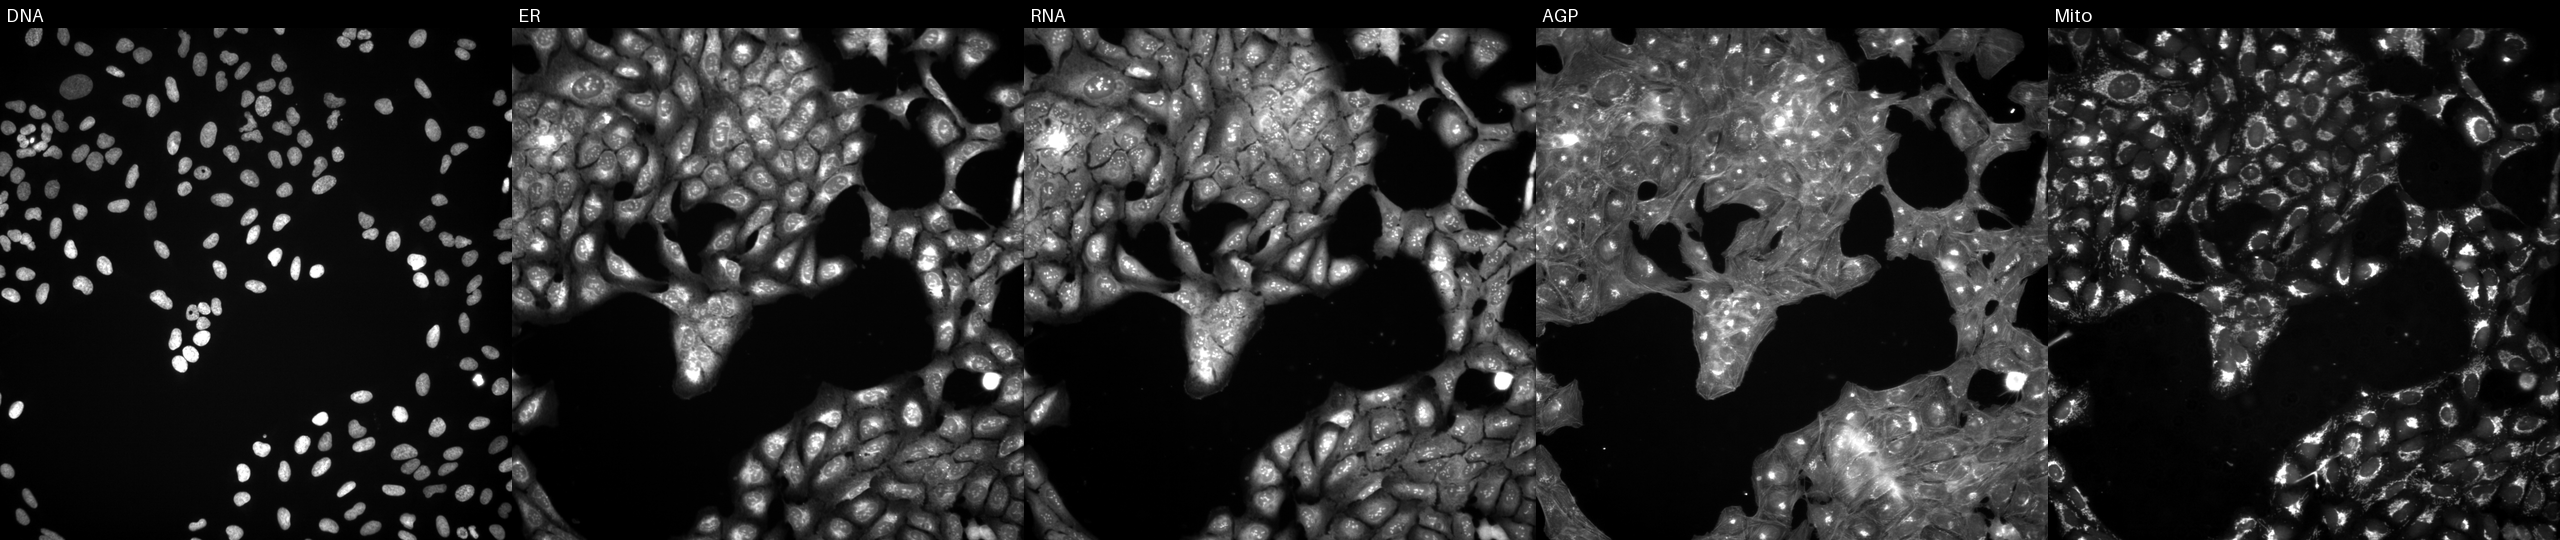
U2OS cells, Cell Painting assay, exposed to a small-molecule compound (InChIKey IFFINIQQYUOOEK-UHFFFAOYSA-N) (JUMP id JCP2022_034686). From left to right: Hoechst 33342, concanavalin A, SYTO 14, phalloidin and WGA, MitoTracker. Each panel is percentile-stretched 16-bit fluorescence.